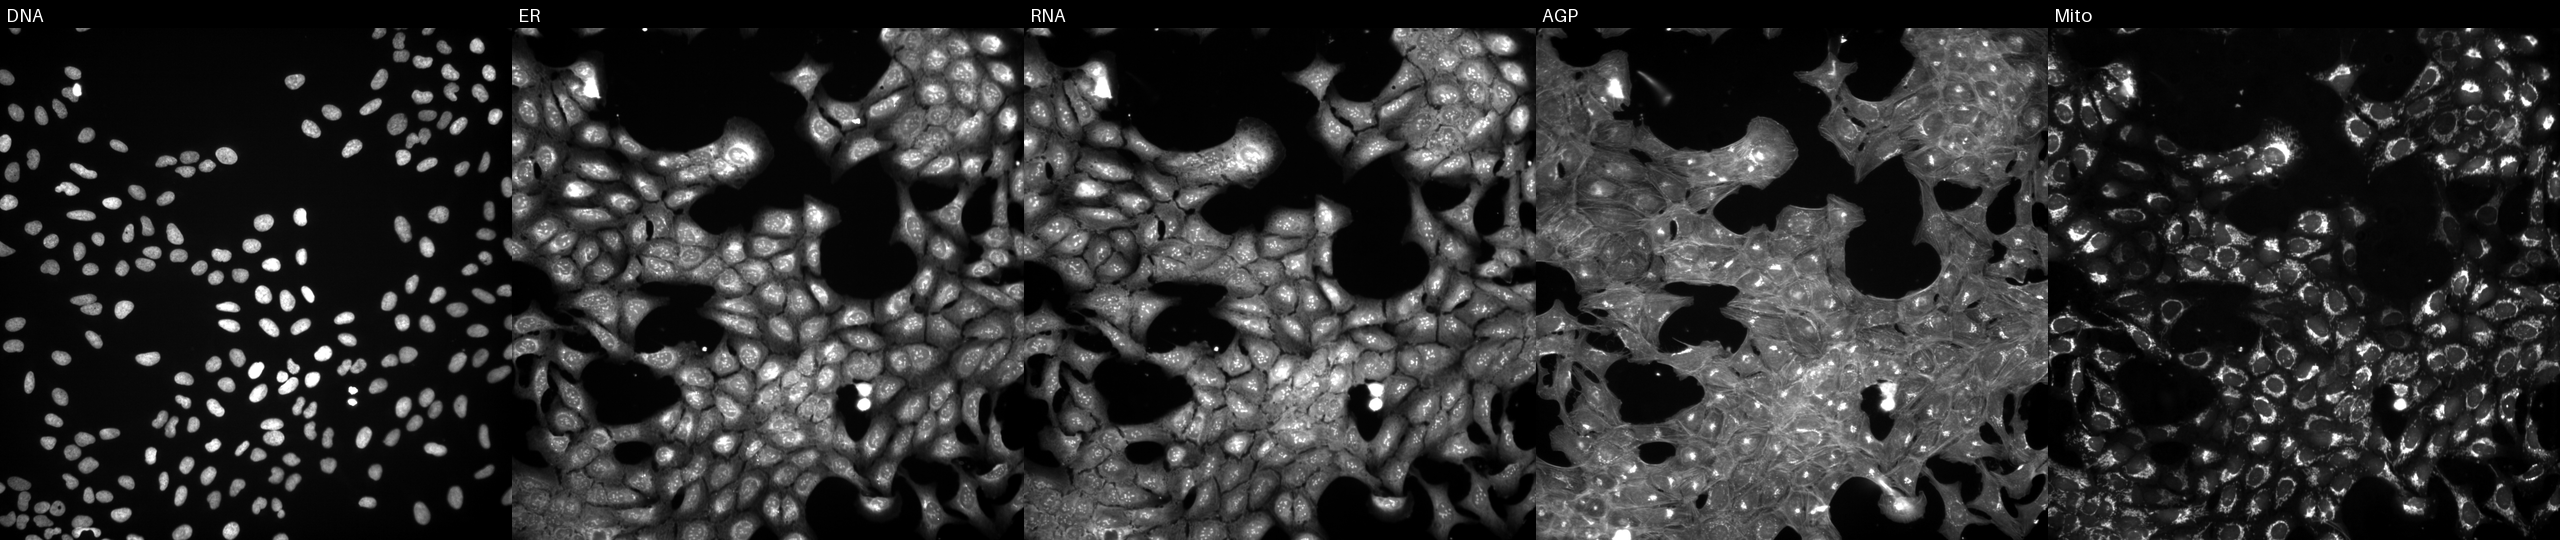
The five panels, left to right, show Hoechst 33342, concanavalin A, SYTO 14, phalloidin and WGA, MitoTracker. U2OS osteosarcoma cells perturbed with a small-molecule compound [SMILES: CC(C)c1c(O)[nH]c(SCC(=O)N2CCOCC2)nc1=O]. Cell Painting assay, JUMP-CP dataset.